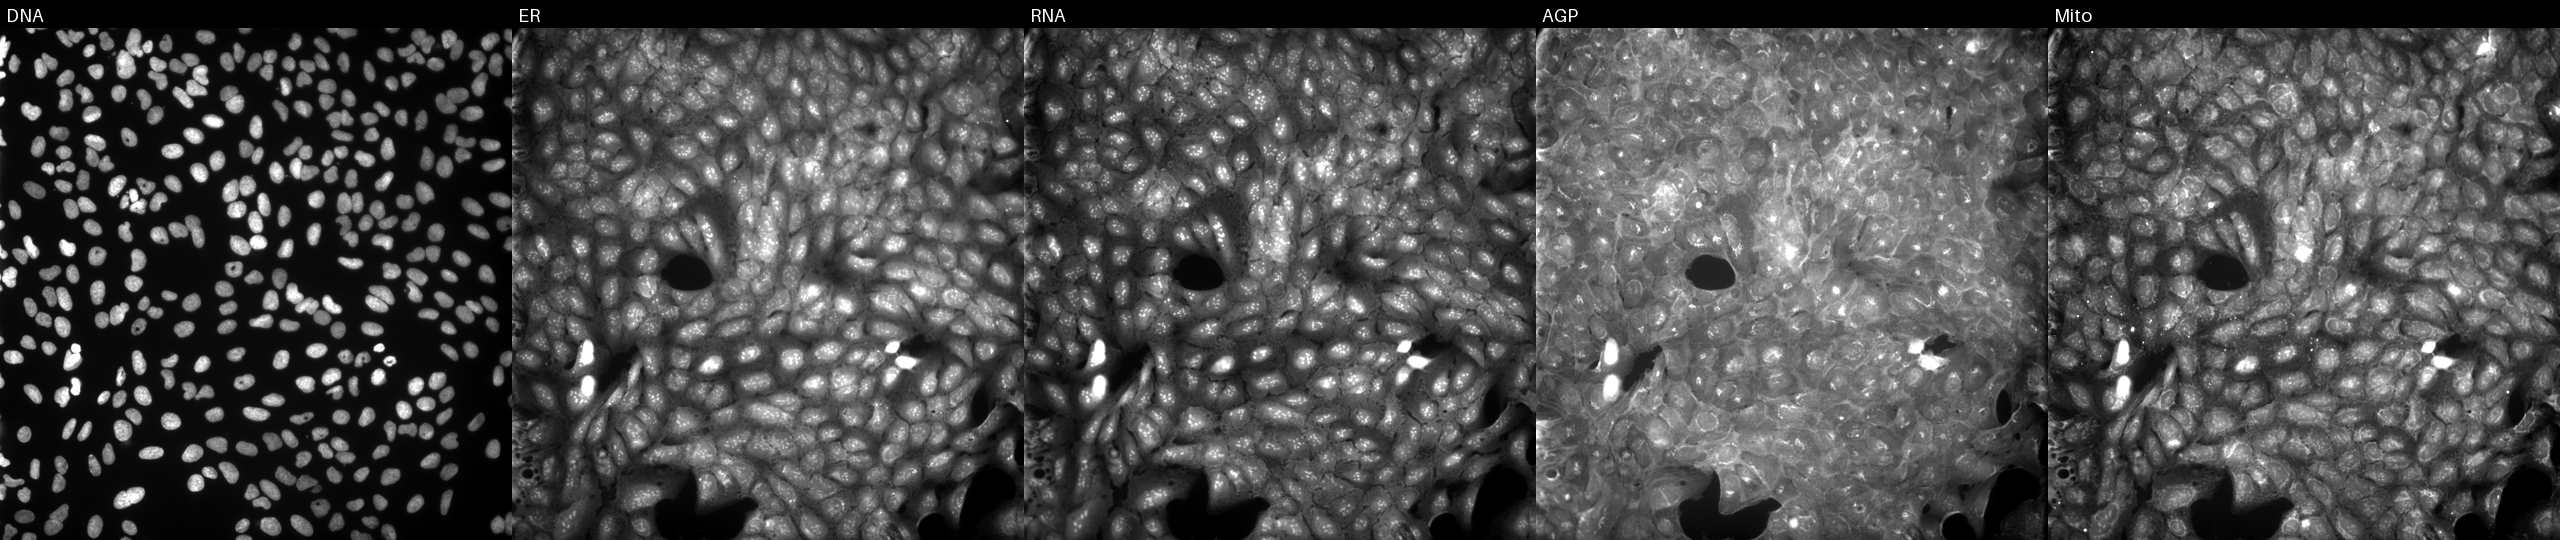
Five-channel Cell Painting image of U2OS cells treated with a small-molecule compound (InChIKey KSGSHRAZEGUTGH-UHFFFAOYSA-N). Channels (left→right): DNA (nuclei); ER (endoplasmic reticulum); RNA (nucleoli and cytoplasmic RNA); AGP (actin cytoskeleton, Golgi, and plasma membrane); Mito (mitochondria). Source 9, plate GR00003381, well S15.